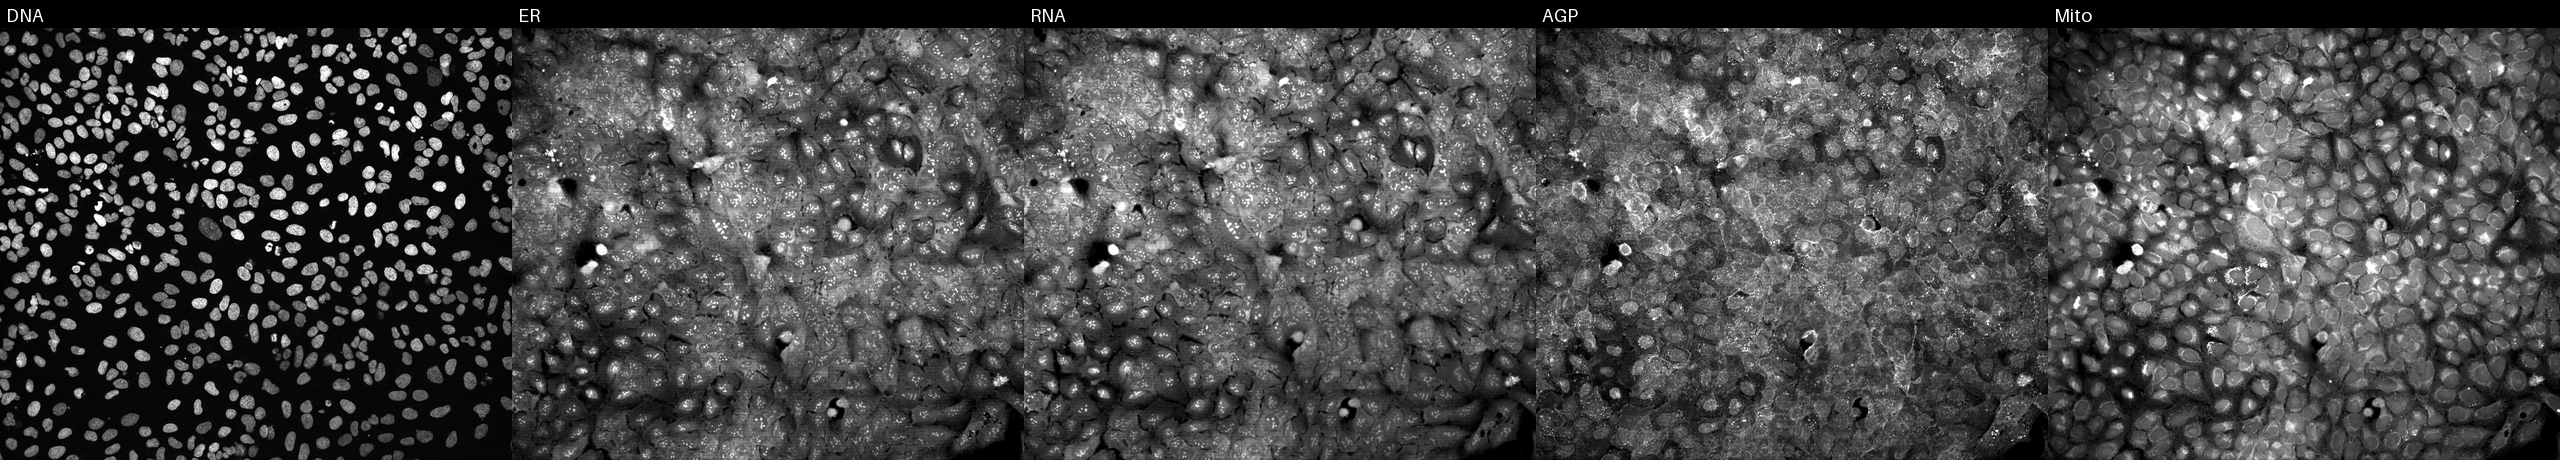
U2OS cells, Cell Painting assay, following CRISPR knockout of PADI3. Channels (left→right): DNA, ER, RNA, AGP, and Mito. Each panel is percentile-stretched 16-bit fluorescence. Source 13, plate CP-CC9-R1-01, well I16.